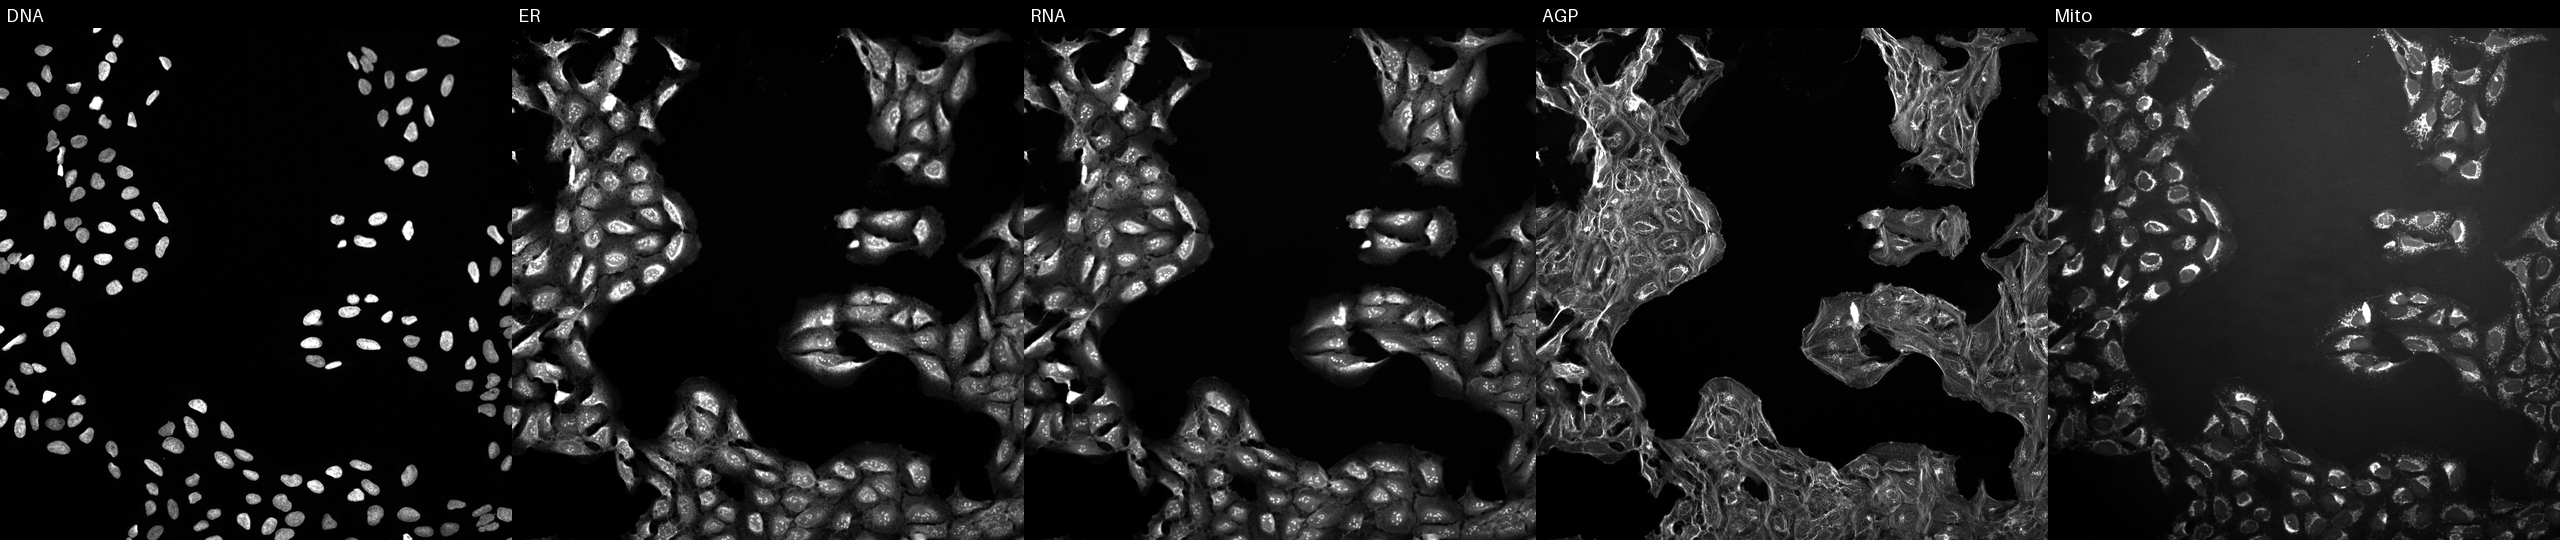
Five-channel Cell Painting image of U2OS cells treated with a small-molecule compound (InChIKey TXUZVZSFRXZGTL-UHFFFAOYSA-N) (JUMP id JCP2022_087444). Channels (left→right): DNA (nuclei); ER (endoplasmic reticulum); RNA (nucleoli and cytoplasmic RNA); AGP (actin cytoskeleton, Golgi, and plasma membrane); Mito (mitochondria). Source 10, plate Dest210726-160150, well C15.